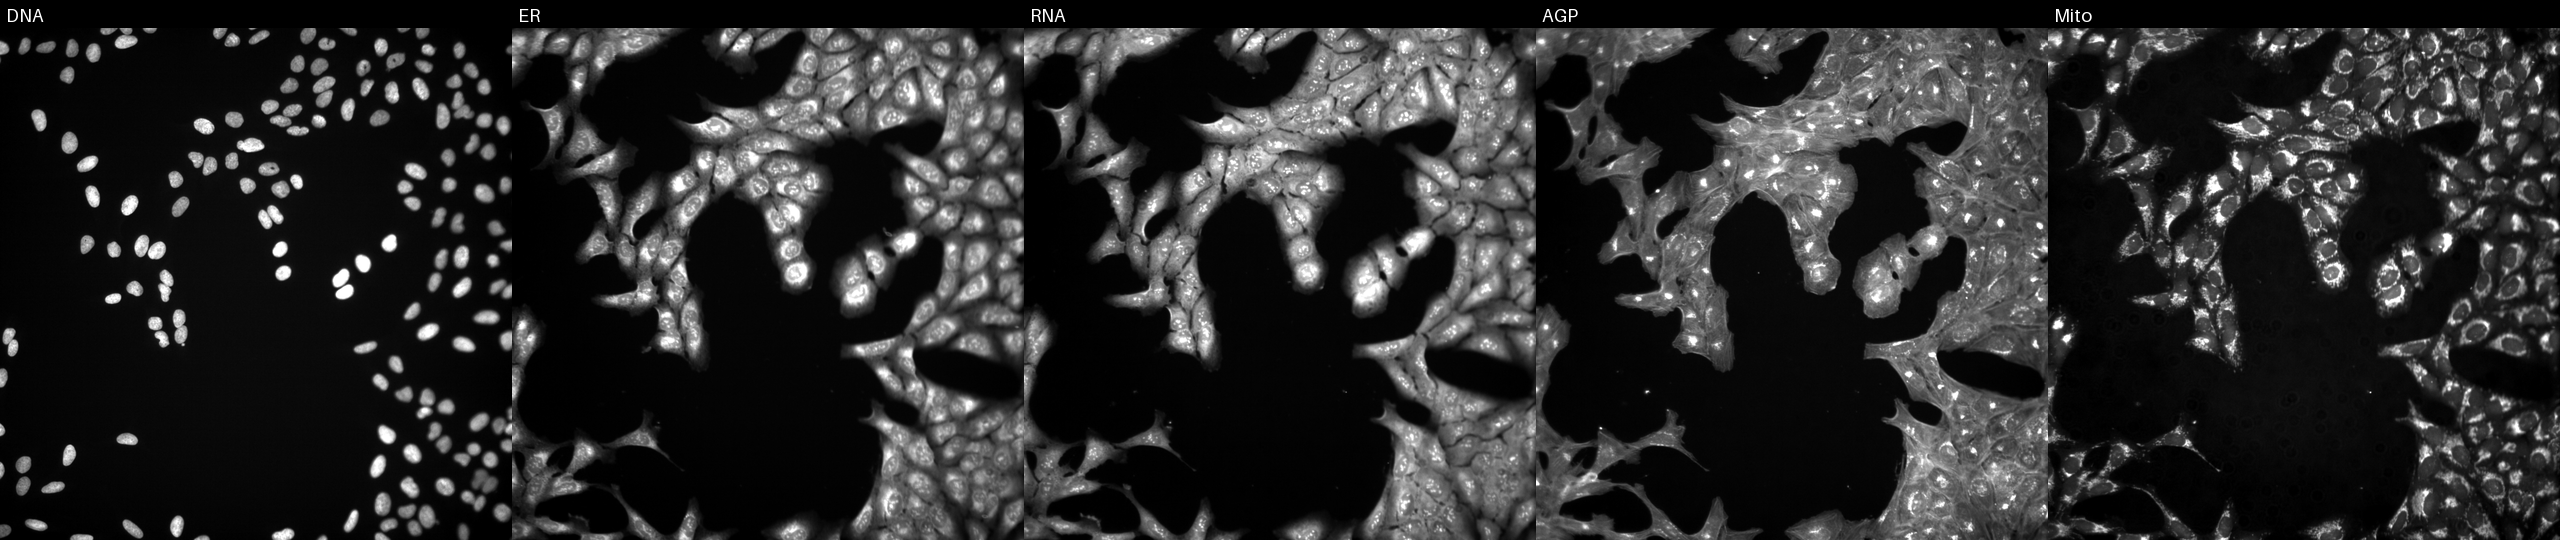
Five-channel Cell Painting image of U2OS cells treated with quinidine (positive-control compound). The five panels, left to right, show DNA (nuclei); ER (endoplasmic reticulum); RNA (nucleoli and cytoplasmic RNA); AGP (actin cytoskeleton, Golgi, and plasma membrane); Mito (mitochondria). Source 3, plate BR5867a3, well C24.